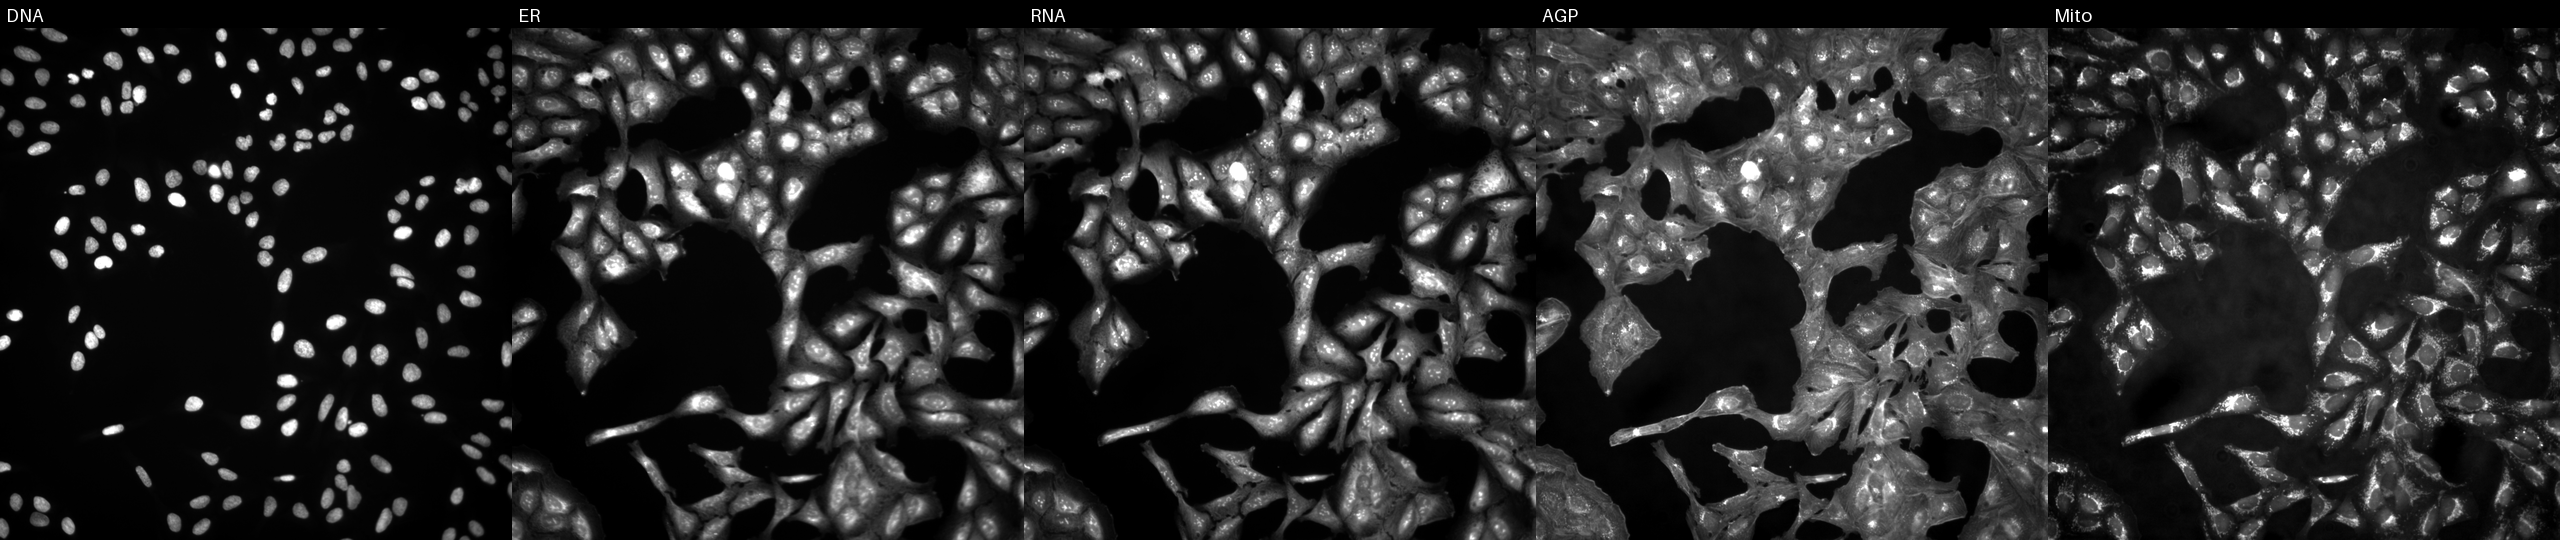
Channels (left→right): DNA, ER, RNA, AGP, and Mito. U2OS osteosarcoma cells in an empty control well (no perturbation). Cell Painting assay, JUMP-CP dataset.